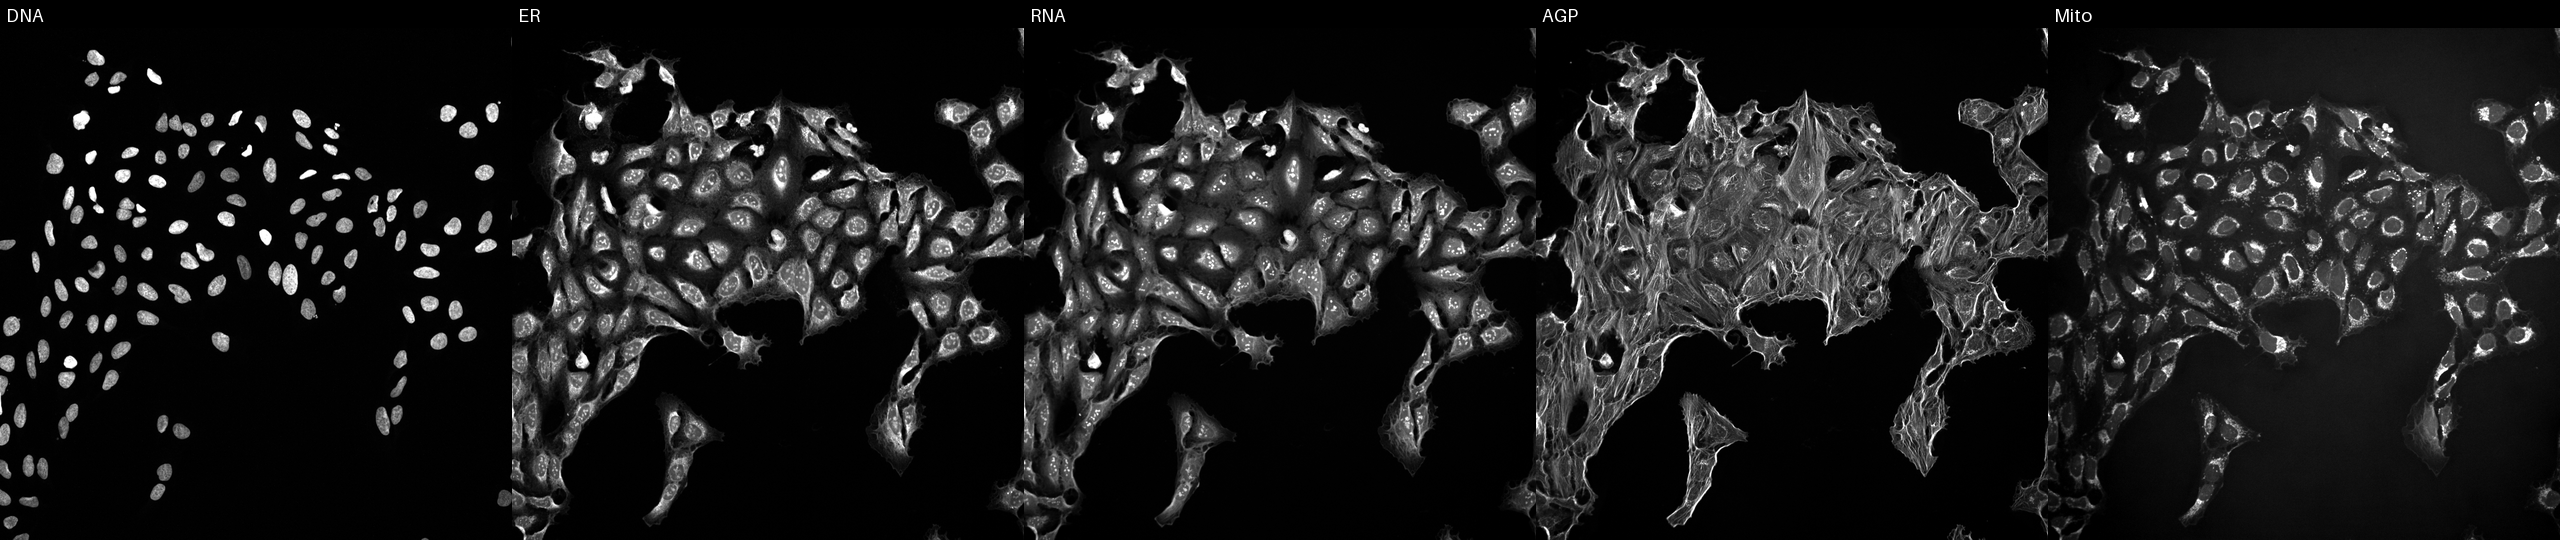
Five-channel Cell Painting image of U2OS cells perturbed with a small-molecule compound (InChIKey WATNXVHKRRTUFK-UHFFFAOYSA-N) [SMILES: CCCC(CCC)C(=O)NCc1ccc2c(cnn2-c2ccccc2OC)c1]. Channels (left→right): Hoechst 33342, concanavalin A, SYTO 14, phalloidin and WGA, MitoTracker.